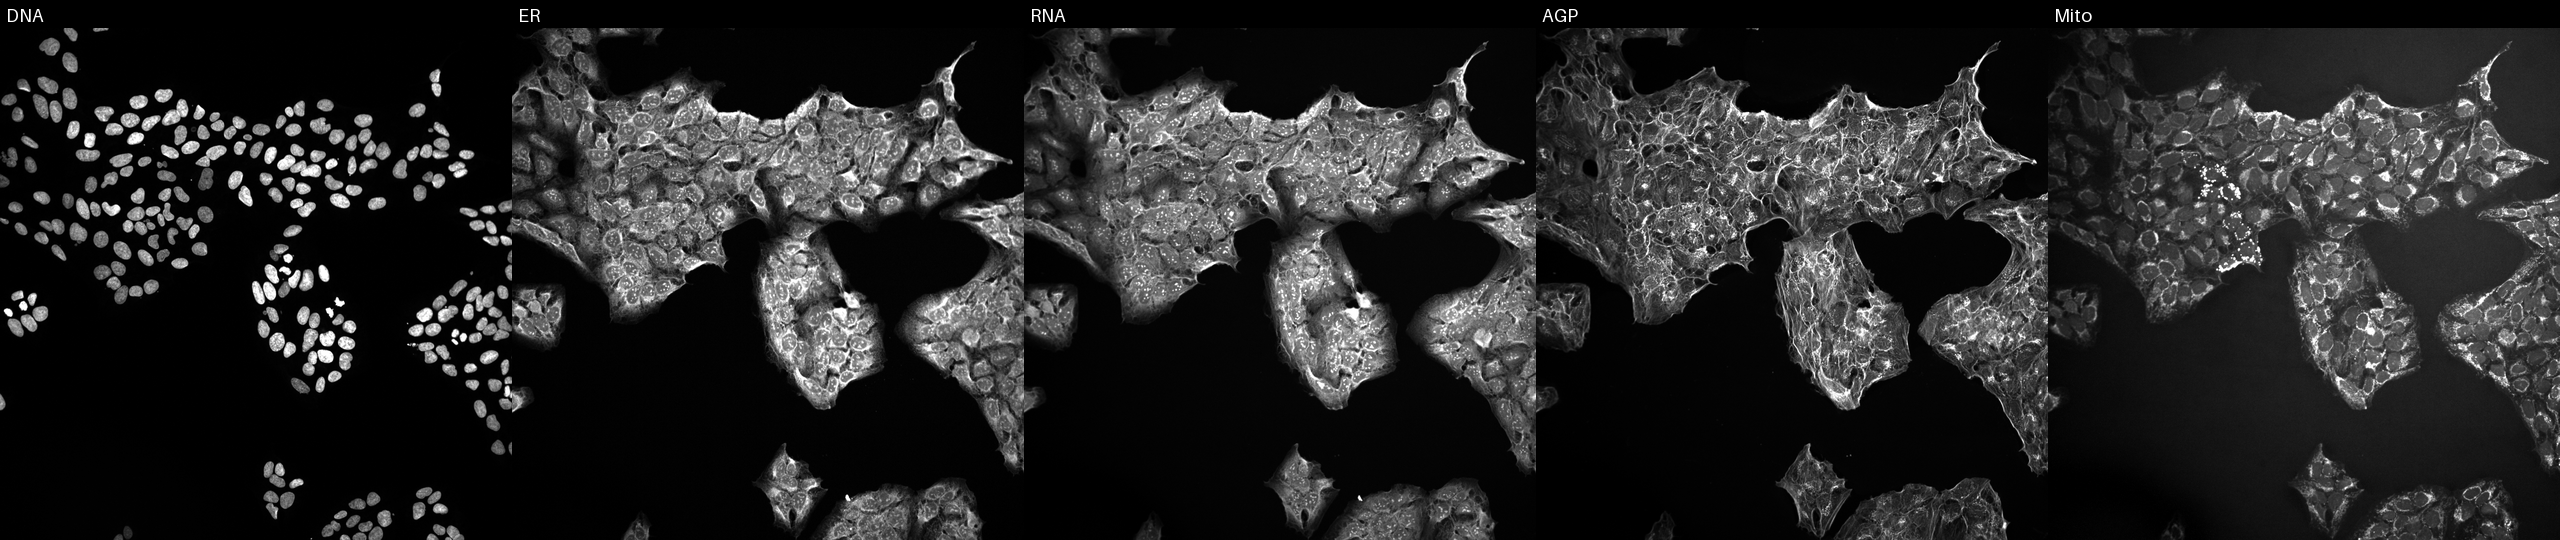
JUMP Cell Painting — COMPOUND plate. U2OS cells treated with LY2109761 (positive-control compound) (JUMP id JCP2022_035095). The five panels, left to right, show DNA (nuclei); ER (endoplasmic reticulum); RNA (nucleoli and cytoplasmic RNA); AGP (actin cytoskeleton, Golgi, and plasma membrane); Mito (mitochondria).